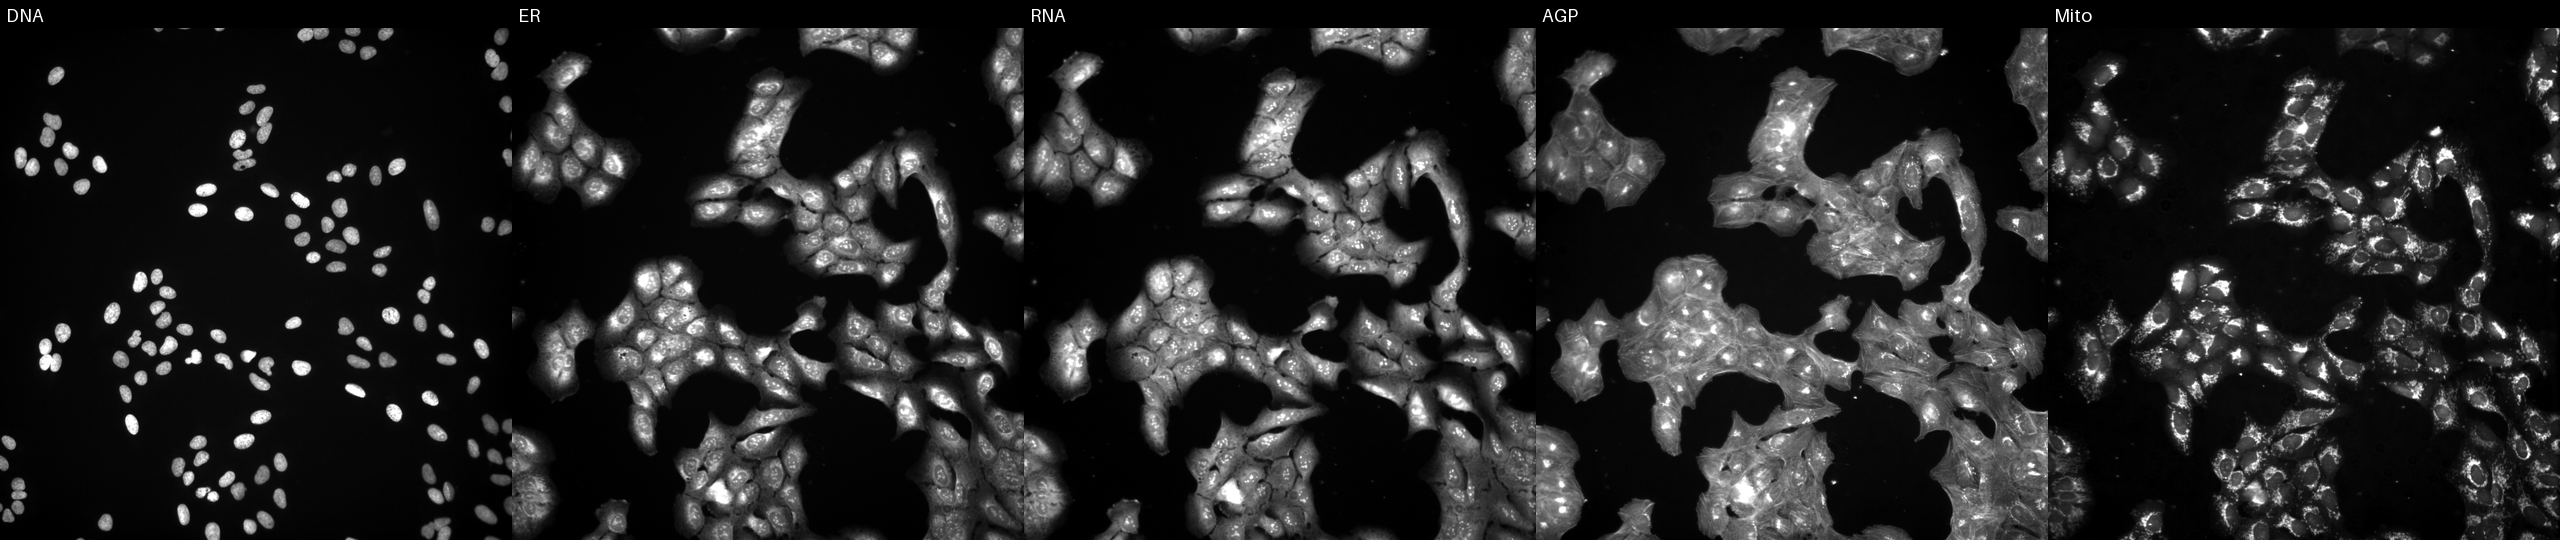
U2OS cells, Cell Painting assay, exposed to a small-molecule compound (InChIKey BYBLEWFAAKGYCD-UHFFFAOYSA-N) [SMILES: Clc1ccc(COC(Cn2ccnc2)c2ccc(Cl)cc2Cl)c(Cl)c1] (JUMP id JCP2022_009419). The five panels, left to right, show Hoechst 33342, concanavalin A, SYTO 14, phalloidin and WGA, MitoTracker. Each panel is percentile-stretched 16-bit fluorescence.